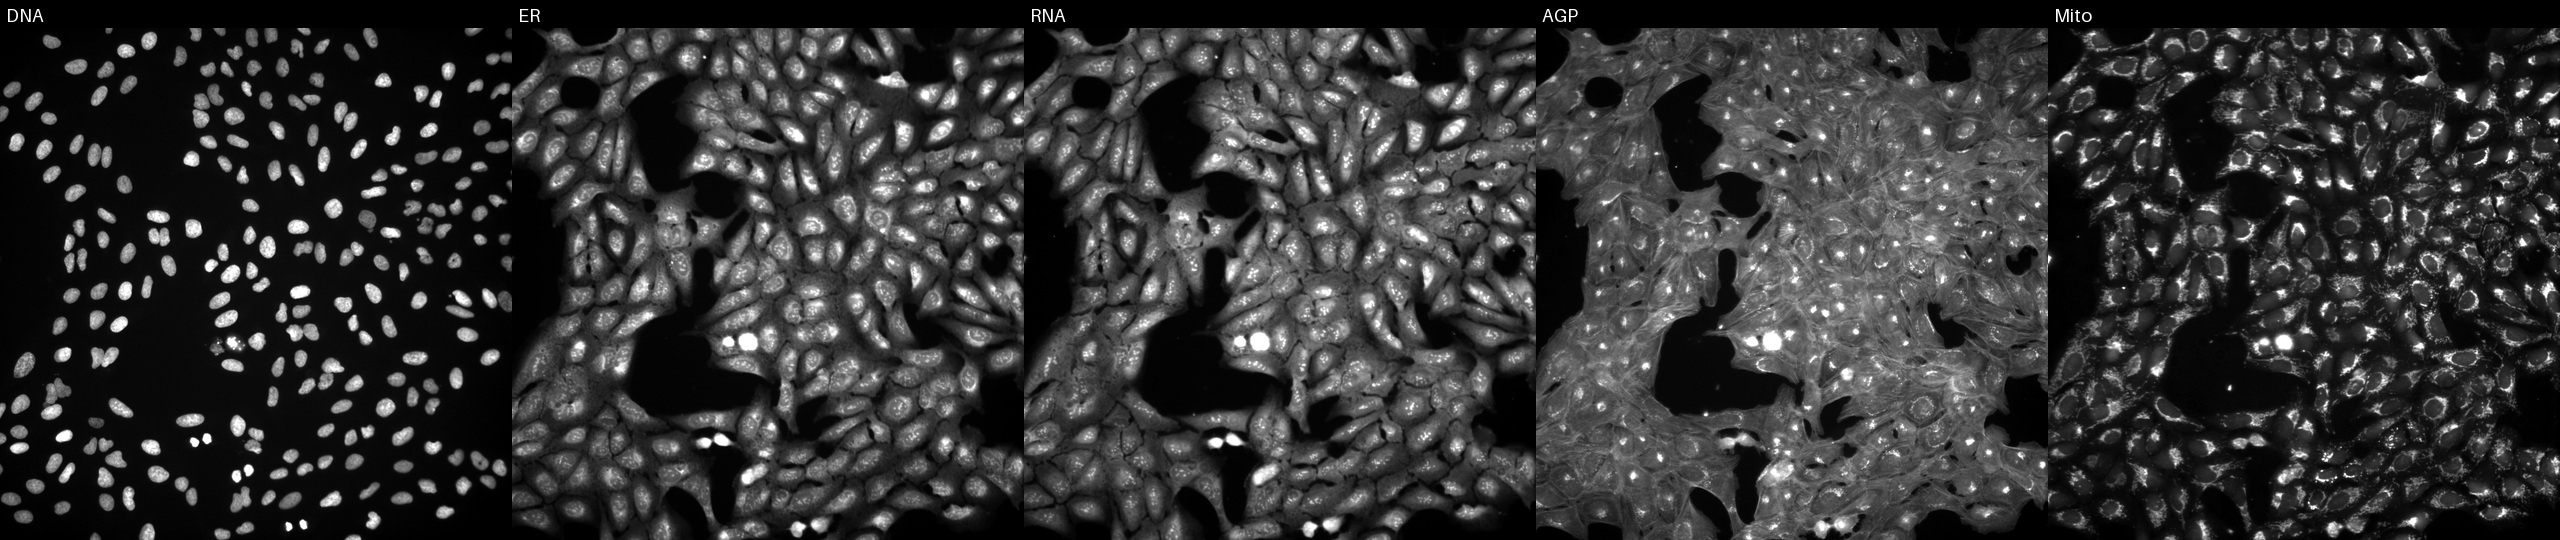
JUMP Cell Painting — COMPOUND plate. U2OS cells treated with a small-molecule compound (InChIKey HWAVHRUJRYVZQJ-UHFFFAOYSA-N) (JUMP id JCP2022_032975). Channels (left→right): DNA, ER, RNA, AGP, and Mito.